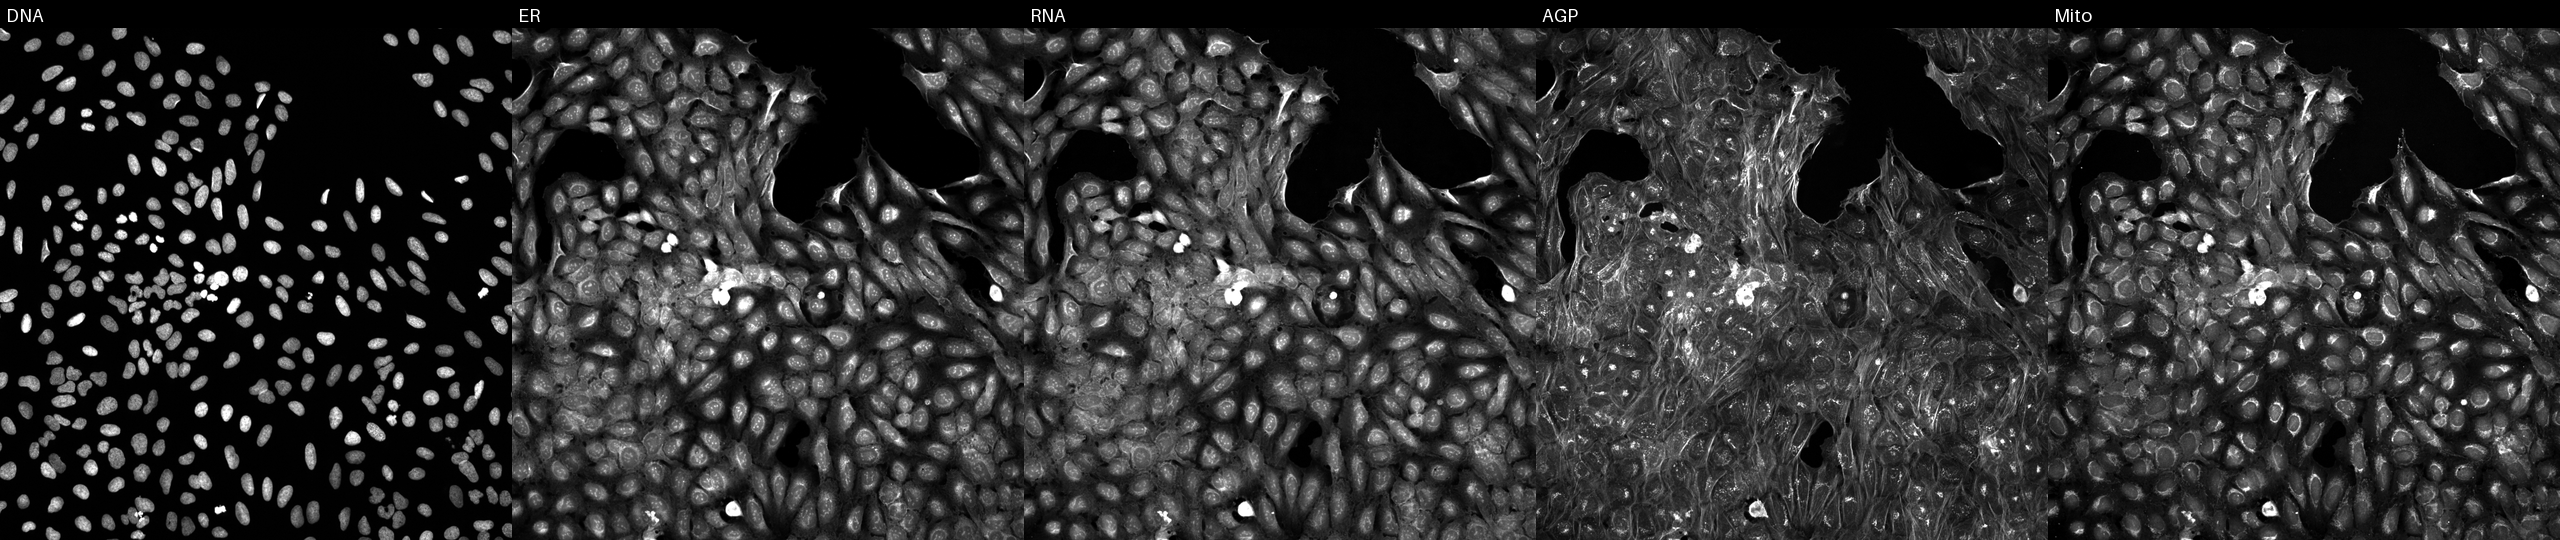
This image strip shows the five Cell Painting channels for a single field of U2OS cells perturbed with a small-molecule compound (InChIKey QZNJBKVMYSSEHQ-UHFFFAOYSA-N). The five panels, left to right, show Hoechst 33342, concanavalin A, SYTO 14, phalloidin and WGA, MitoTracker.